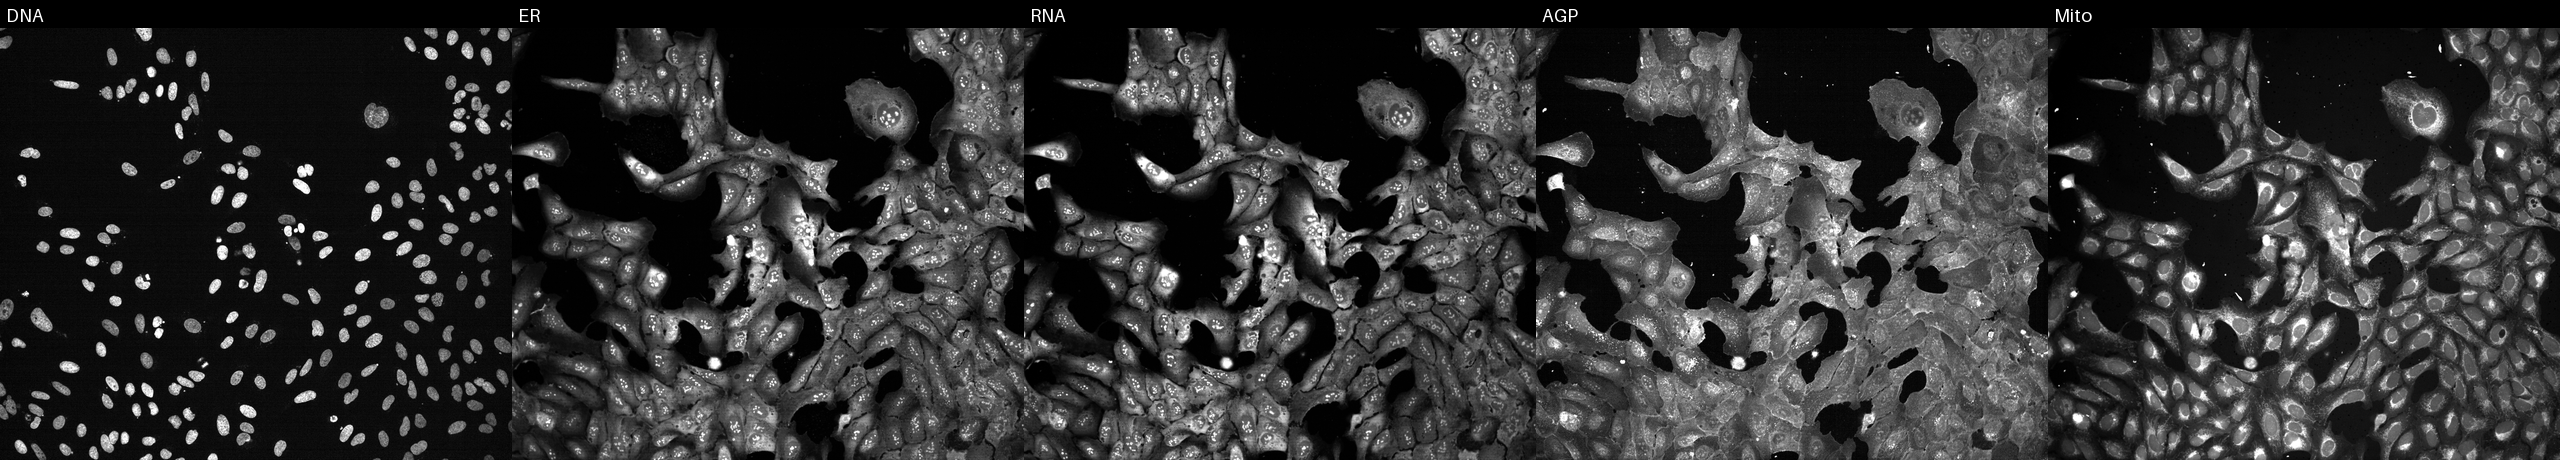
U2OS cells, Cell Painting assay, following CRISPR knockout of PRSS54. The five panels, left to right, show DNA, ER, RNA, AGP, and Mito. Each panel is percentile-stretched 16-bit fluorescence. Source 13, plate CP-CC9-R5-01, well A20.